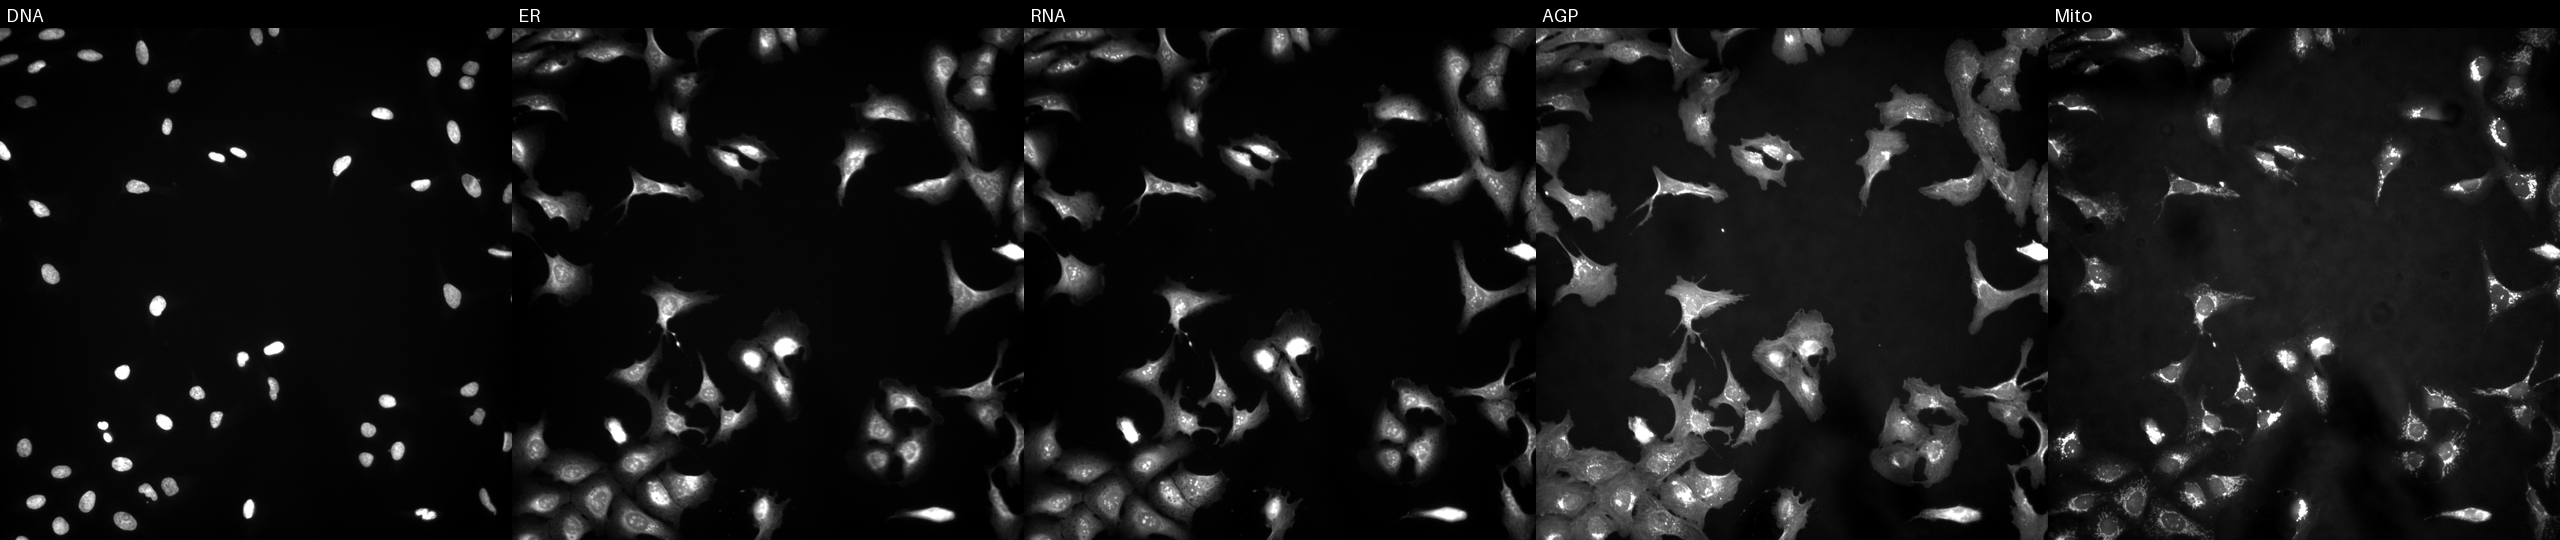
From left to right: Hoechst 33342, concanavalin A, SYTO 14, phalloidin and WGA, MitoTracker. U2OS osteosarcoma cells transduced with a failed ORF construct (JUMP BAD CONSTRUCT marker). Cell Painting assay, JUMP-CP dataset.